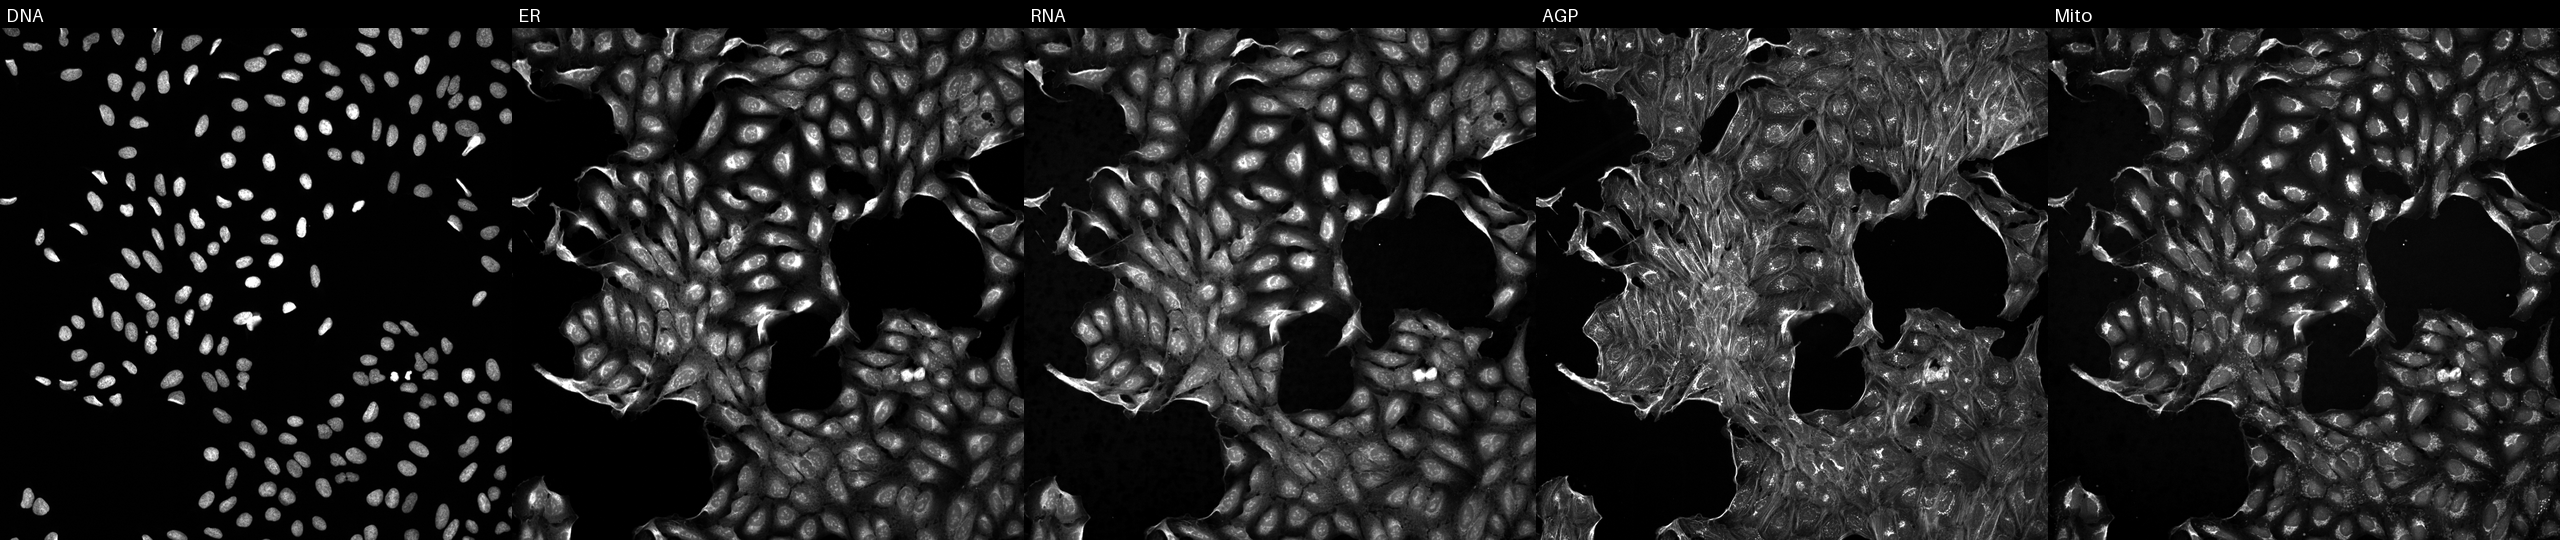
U2OS cells, Cell Painting assay, perturbed with a small-molecule compound [SMILES: C=C(C)C1C2OC(=O)C1C1(O)CC3OC34C(=O)OC2C14C]. Channels (left→right): DNA (nuclei); ER (endoplasmic reticulum); RNA (nucleoli and cytoplasmic RNA); AGP (actin cytoskeleton, Golgi, and plasma membrane); Mito (mitochondria). Each panel is percentile-stretched 16-bit fluorescence.